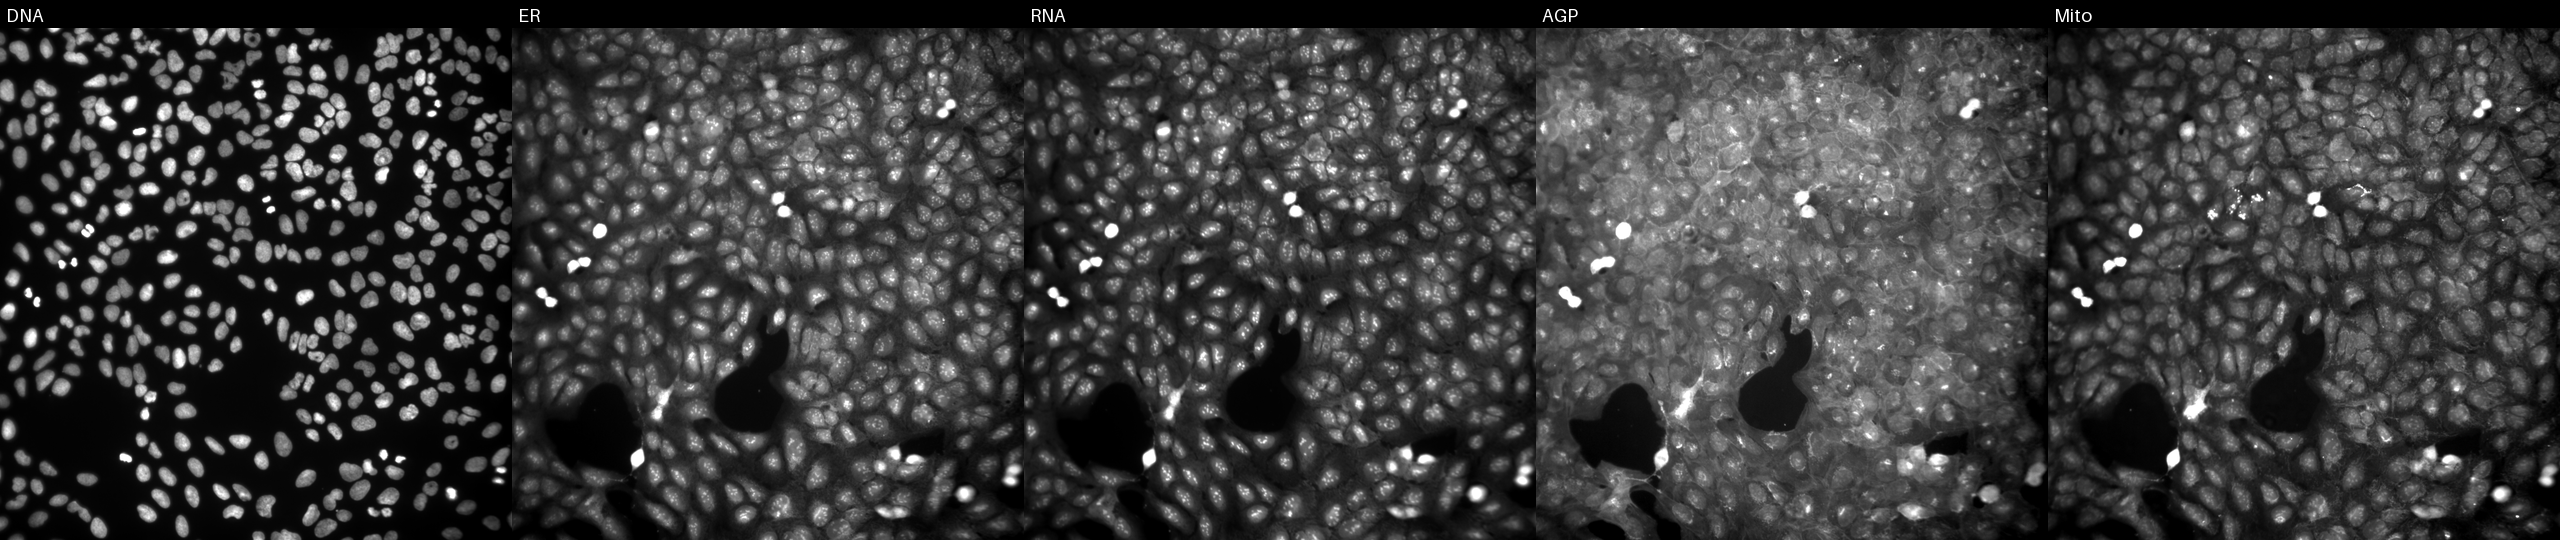
High-content fluorescence microscopy (Cell Painting). Cell line: U2OS. Perturbation: perturbed with a small-molecule compound. From left to right: DNA (nuclei); ER (endoplasmic reticulum); RNA (nucleoli and cytoplasmic RNA); AGP (actin cytoskeleton, Golgi, and plasma membrane); Mito (mitochondria).